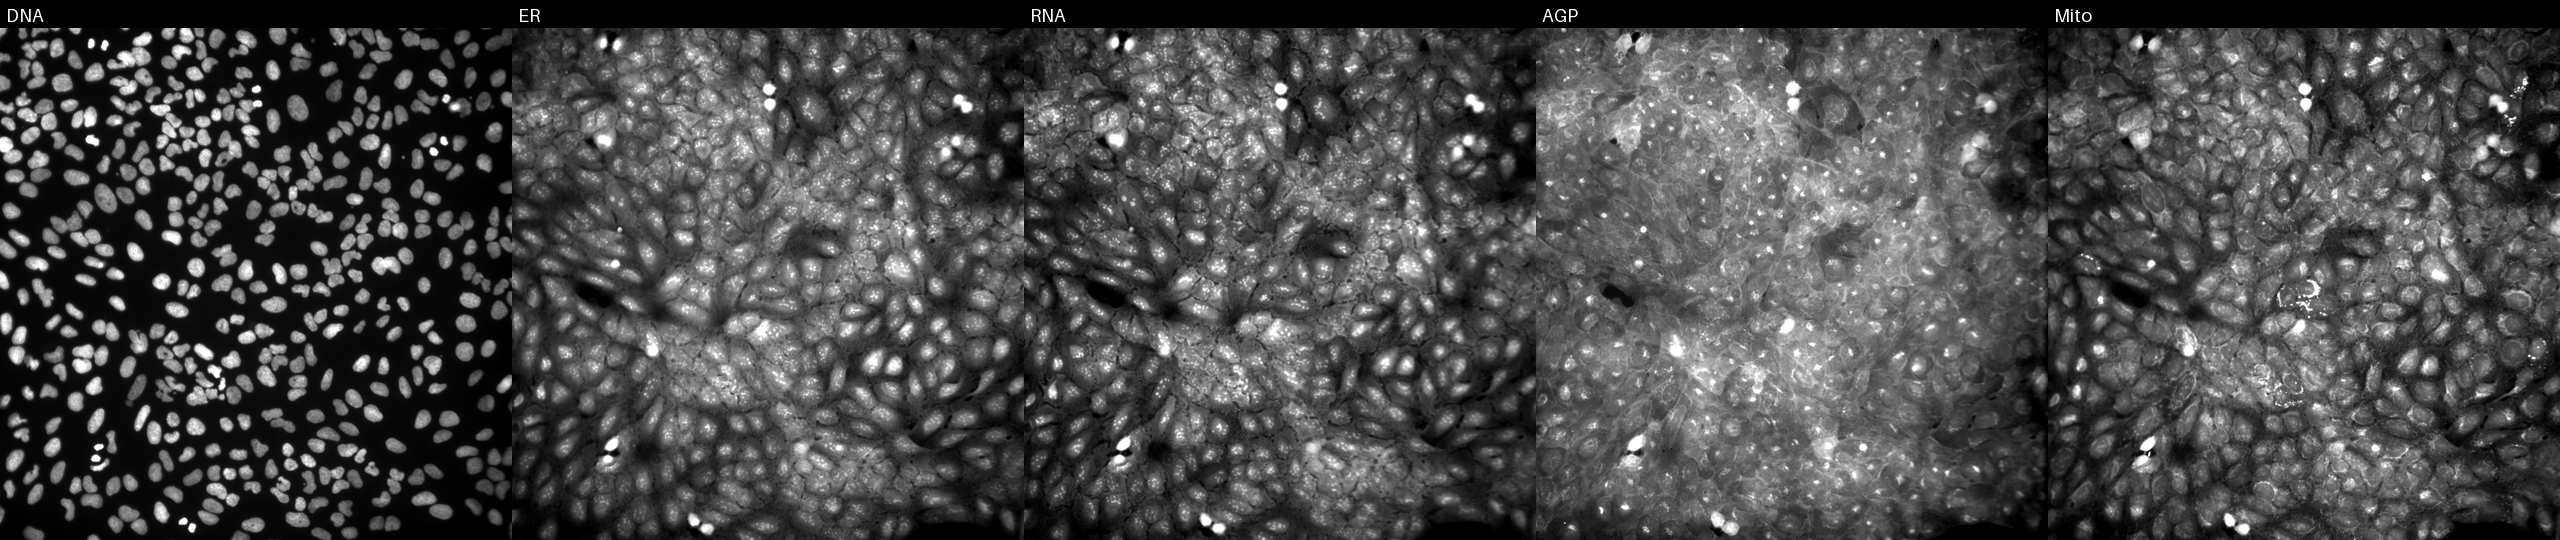
This image strip shows the five Cell Painting channels for a single field of U2OS cells exposed to a small-molecule compound (InChIKey LEPLTEYUMMDEER-UHFFFAOYSA-N). The five panels, left to right, show DNA, ER, RNA, AGP, and Mito.